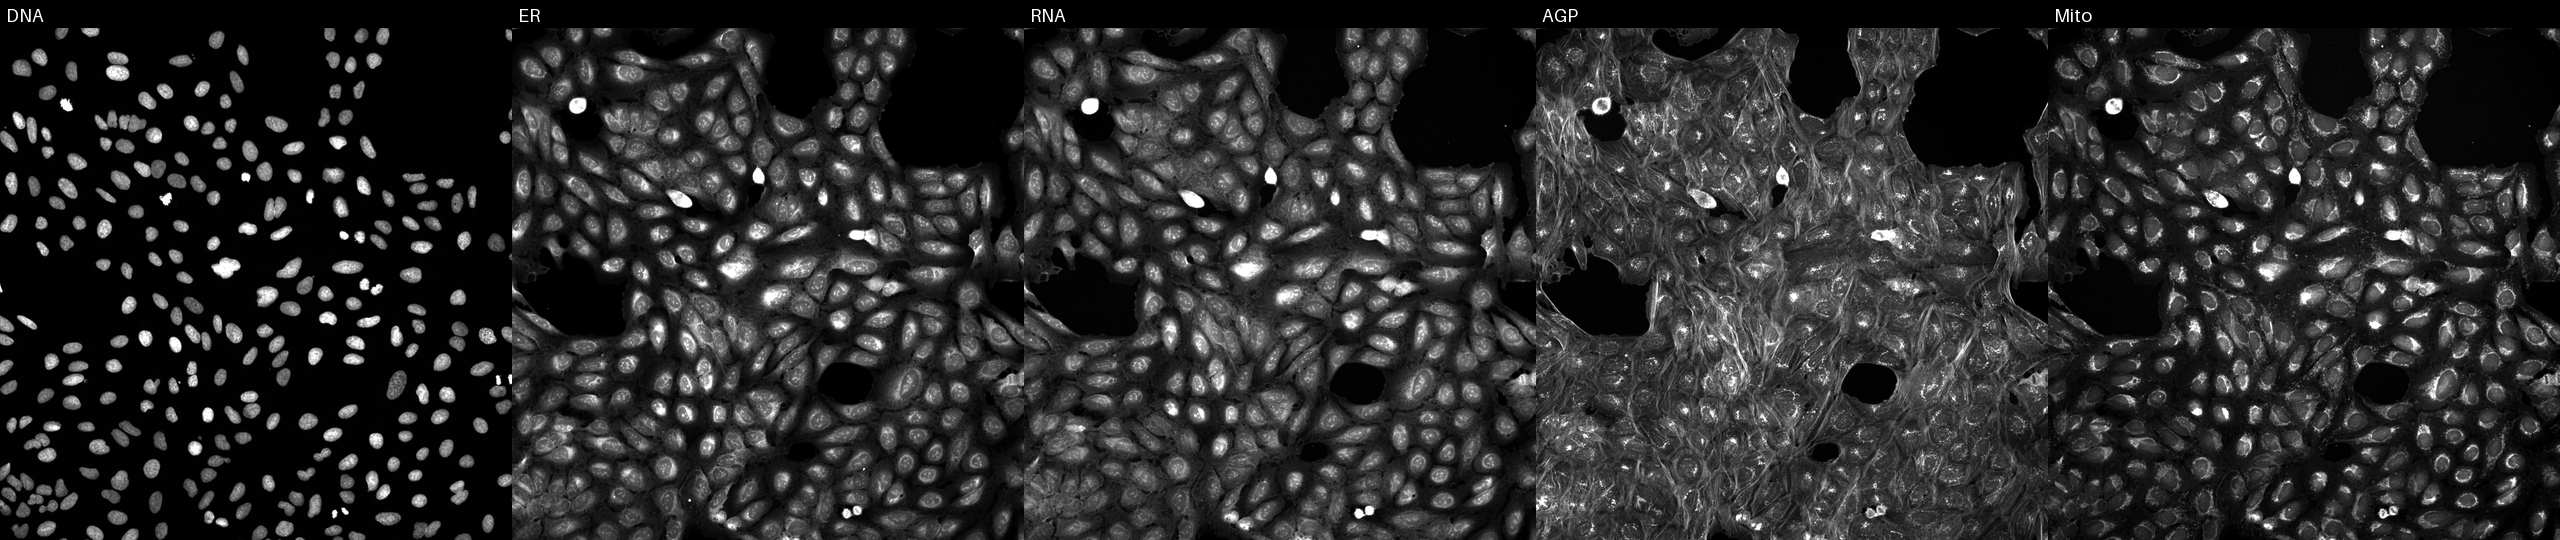
High-content fluorescence microscopy (Cell Painting). Cell line: U2OS. Perturbation: exposed to a small-molecule compound. Channels (left→right): Hoechst 33342, concanavalin A, SYTO 14, phalloidin and WGA, MitoTracker. Source 5, plate ACPJUM012, well C13.